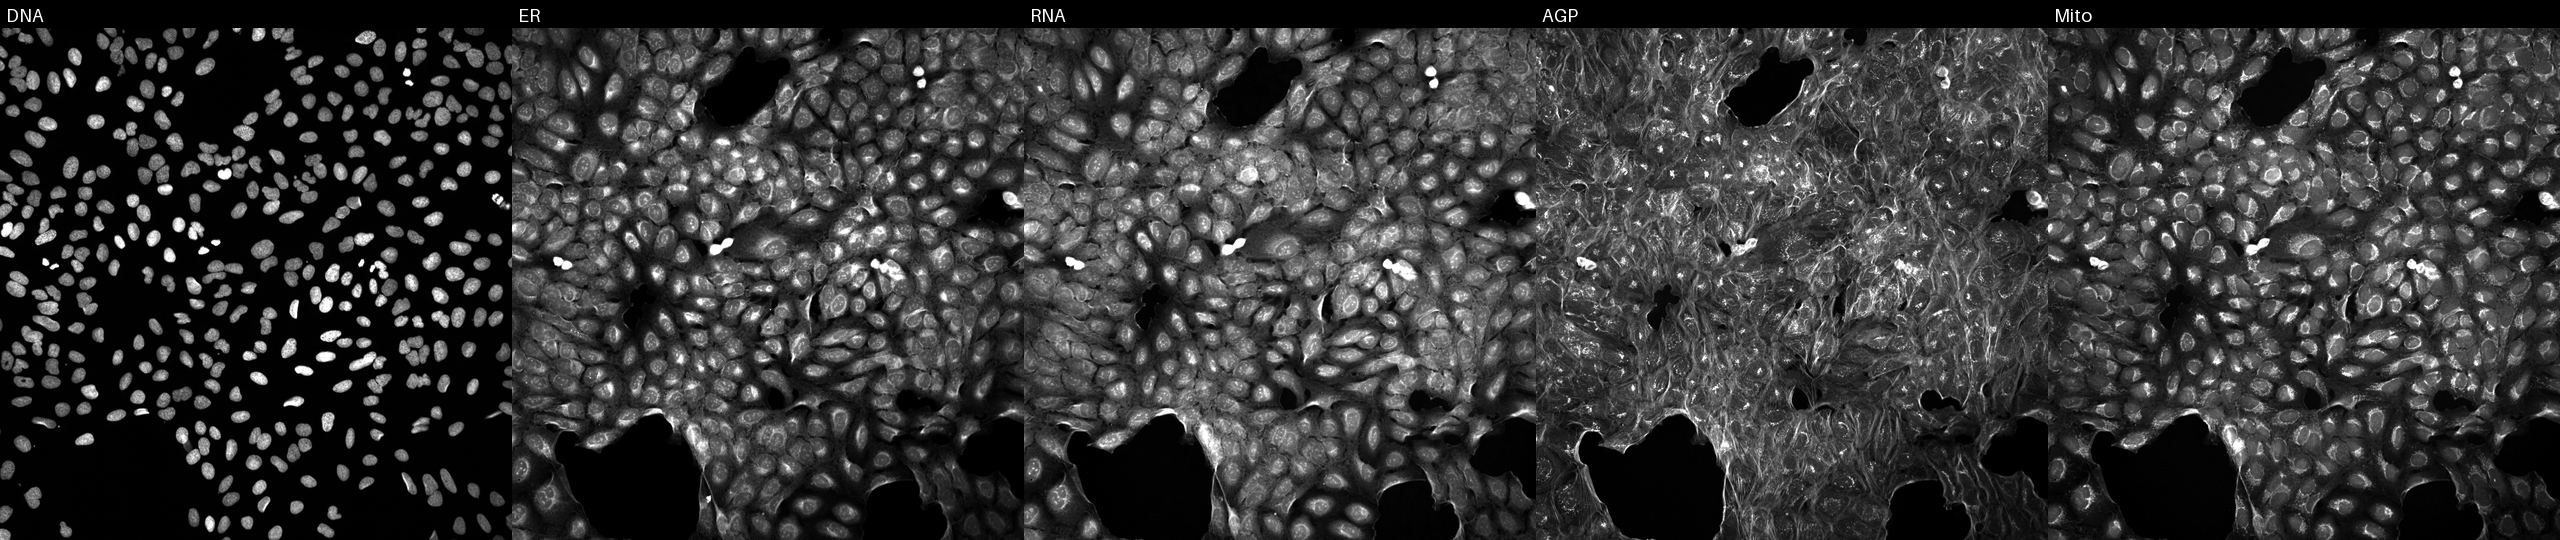
JUMP Cell Painting — TARGET2 plate. U2OS cells treated with a small-molecule compound. Panels show, left to right, Hoechst 33342, concanavalin A, SYTO 14, phalloidin and WGA, MitoTracker.